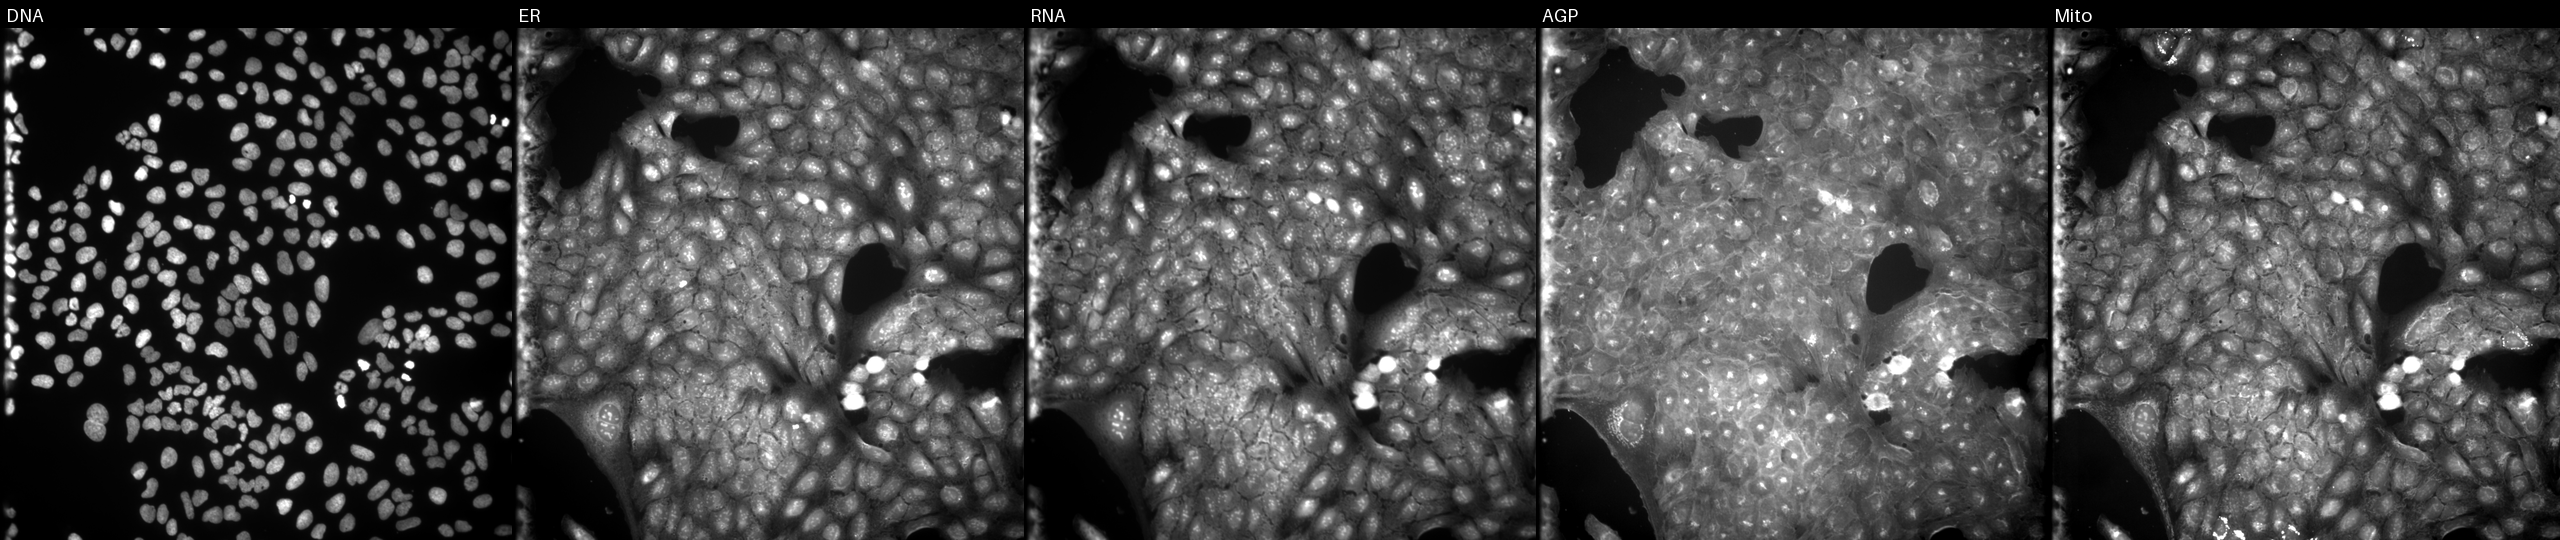
The five panels, left to right, show DNA, ER, RNA, AGP, and Mito. U2OS osteosarcoma cells treated with a small-molecule compound (InChIKey HPIVQSYLMYADQE-UHFFFAOYSA-N) (JUMP id JCP2022_031702). Cell Painting assay, JUMP-CP dataset.